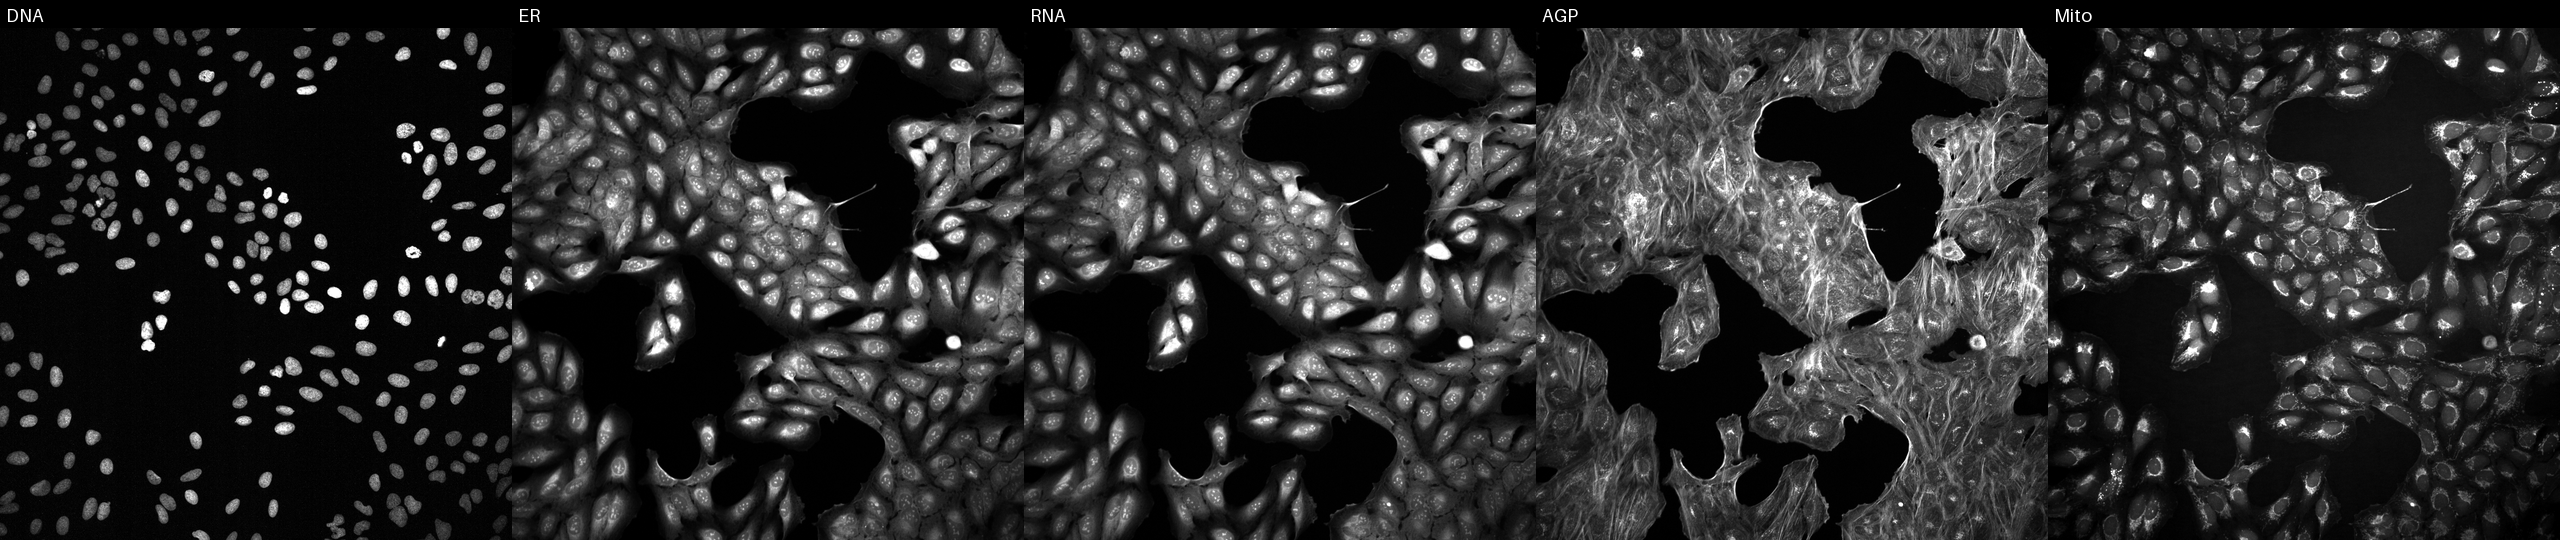
Five-channel Cell Painting image of U2OS cells exposed to a small-molecule compound (InChIKey OGQJCNYNVJXWBB-UHFFFAOYSA-N) (JUMP id JCP2022_063673). Panels show, left to right, DNA, ER, RNA, AGP, and Mito.